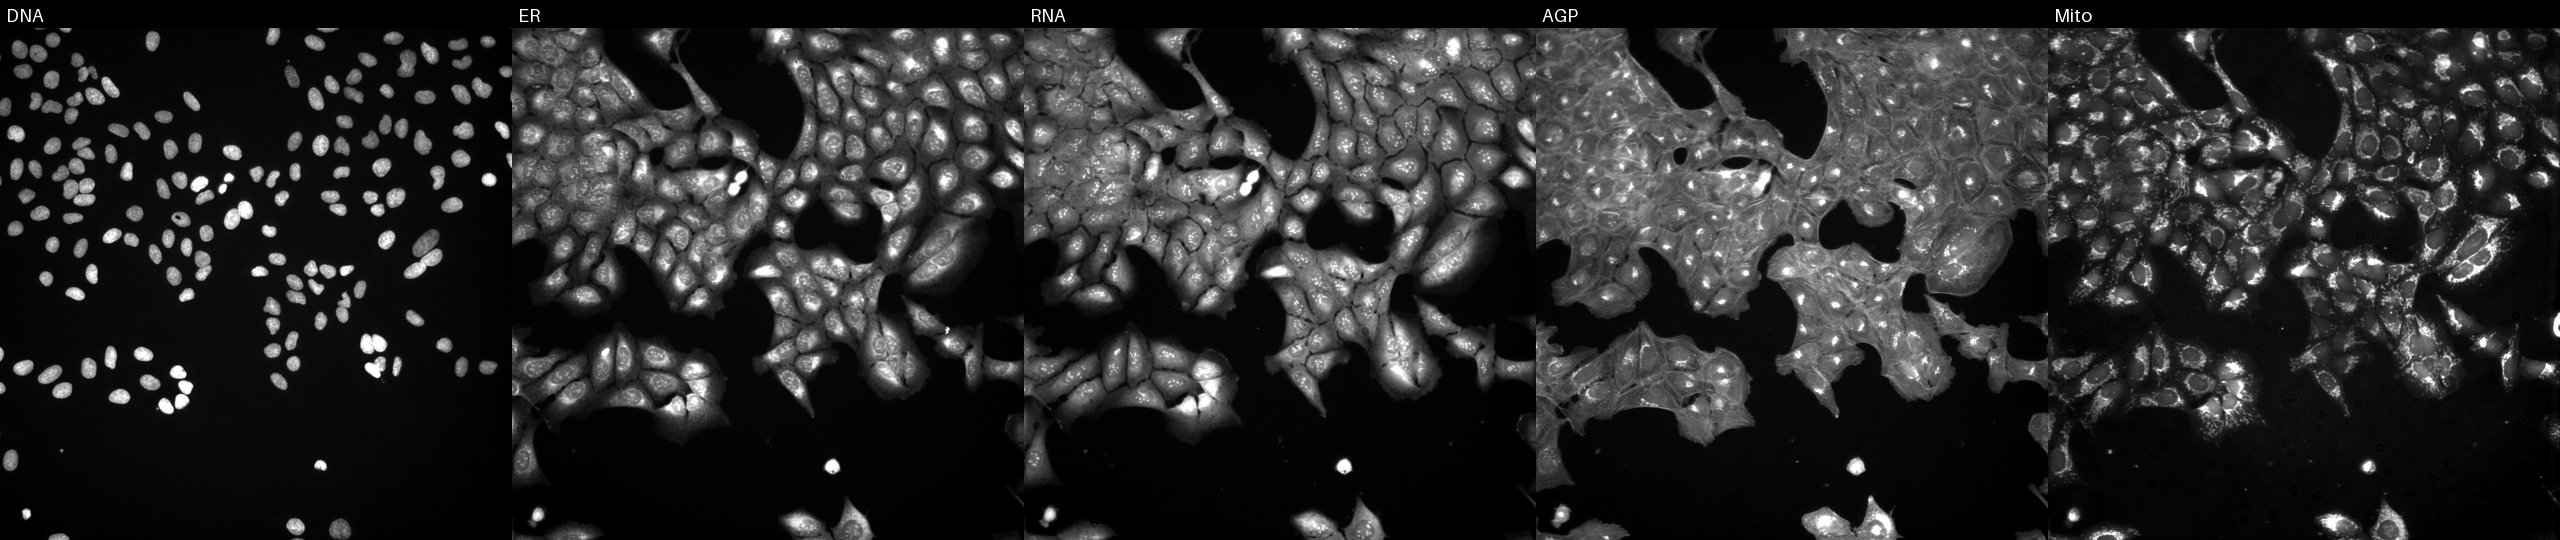
Channels (left→right): Hoechst 33342, concanavalin A, SYTO 14, phalloidin and WGA, MitoTracker. U2OS osteosarcoma cells exposed to DMSO alone as a negative control. Cell Painting assay, JUMP-CP dataset.